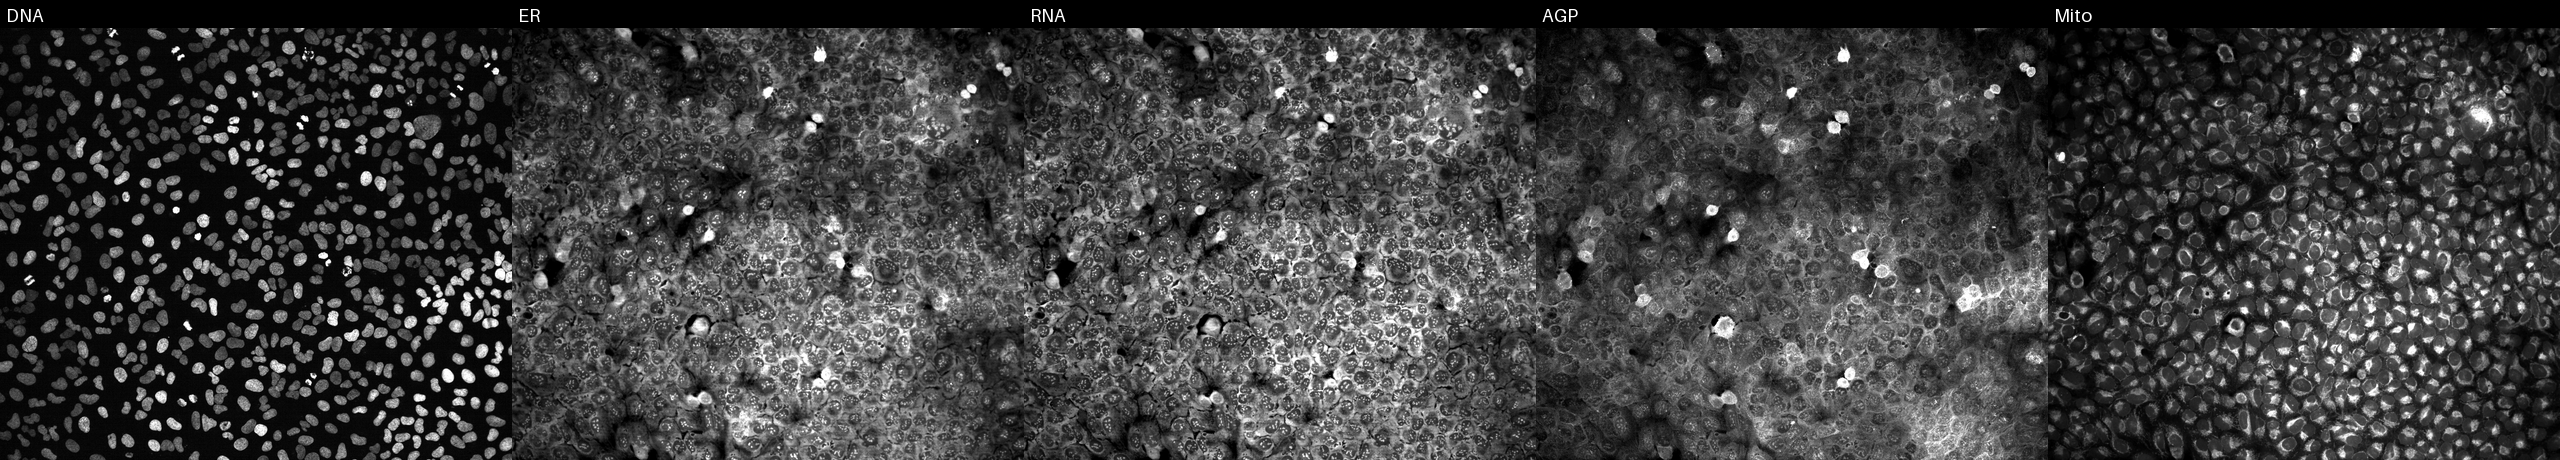
Five-channel Cell Painting image of U2OS cells CRISPR-edited to disrupt MPPED2. The five panels, left to right, show DNA, ER, RNA, AGP, and Mito.